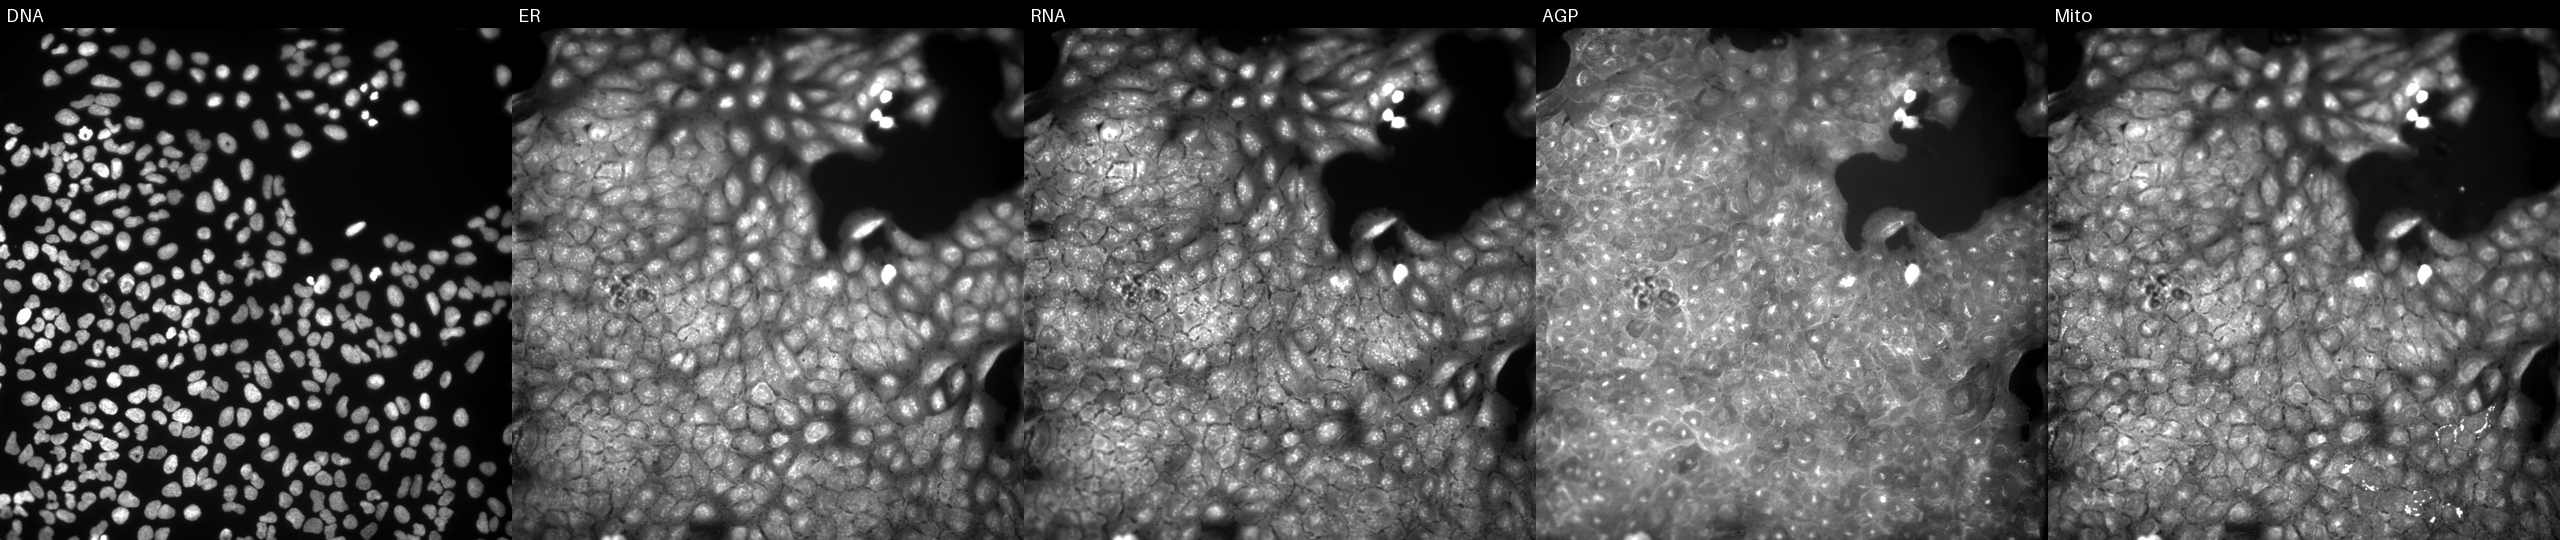
High-content fluorescence microscopy (Cell Painting). Cell line: U2OS. Perturbation: treated with a small-molecule compound (InChIKey VKZKOVYPILDMEB-UHFFFAOYSA-N). Panels show, left to right, Hoechst 33342, concanavalin A, SYTO 14, phalloidin and WGA, MitoTracker.